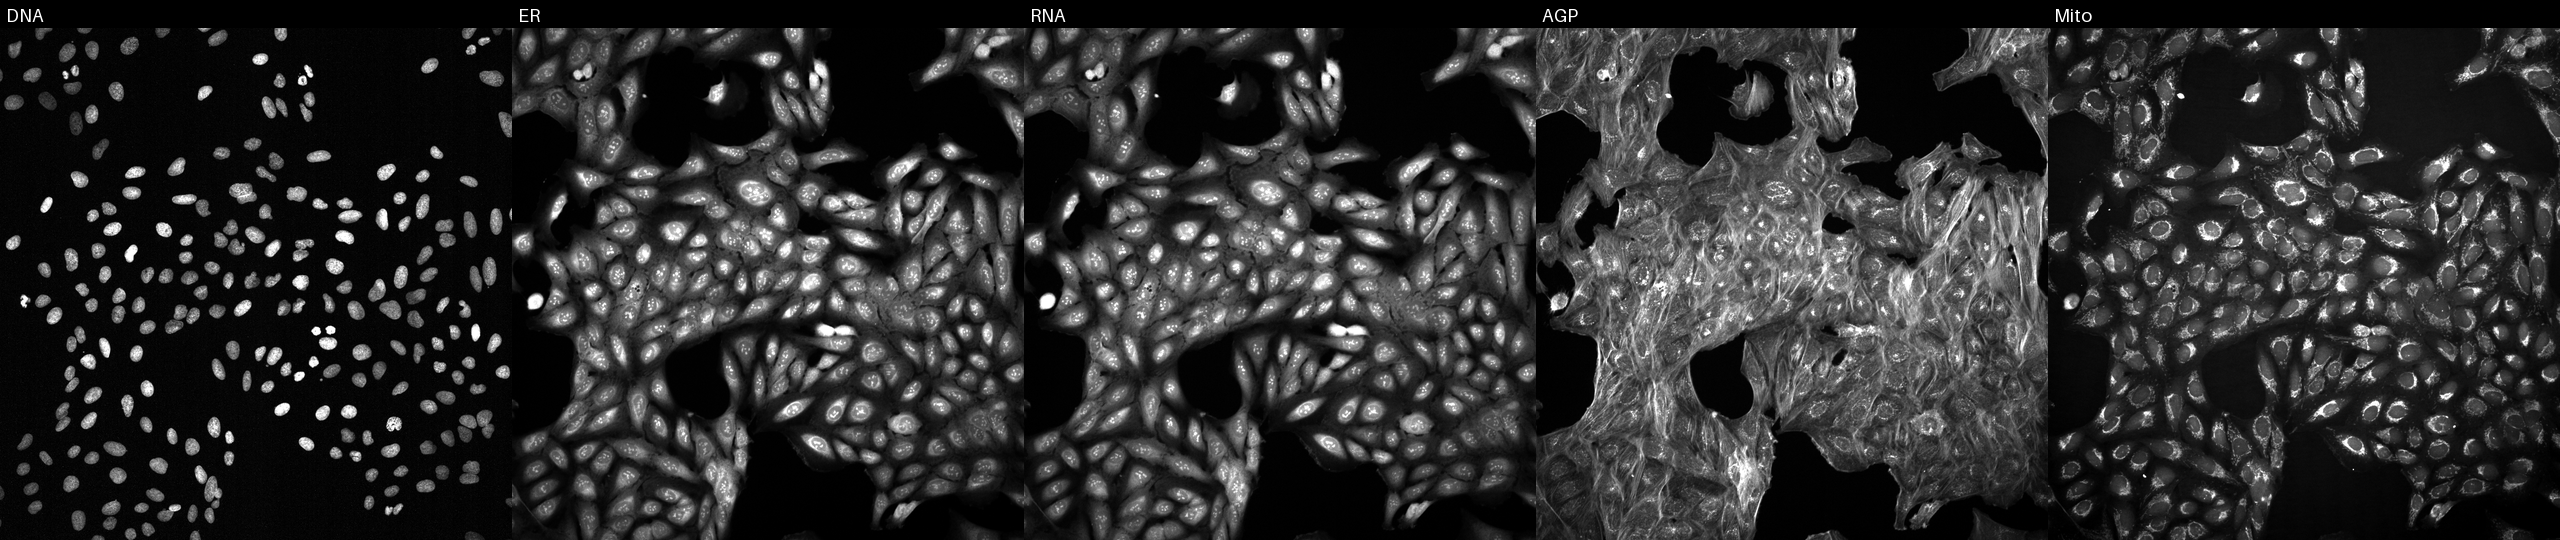
U2OS cells, Cell Painting assay, treated with a small-molecule compound (InChIKey HGVDHZBSSITLCT-UHFFFAOYSA-N) [SMILES: CN1CCc2nc(C(=O)NC3CC(C(=O)N(C)C)CCC3NC(=O)C(=O)N=c3ccc(Cl)c[nH]3)sc2C1] (JUMP id JCP2022_030094). The five panels, left to right, show DNA (nuclei); ER (endoplasmic reticulum); RNA (nucleoli and cytoplasmic RNA); AGP (actin cytoskeleton, Golgi, and plasma membrane); Mito (mitochondria). Each panel is percentile-stretched 16-bit fluorescence.